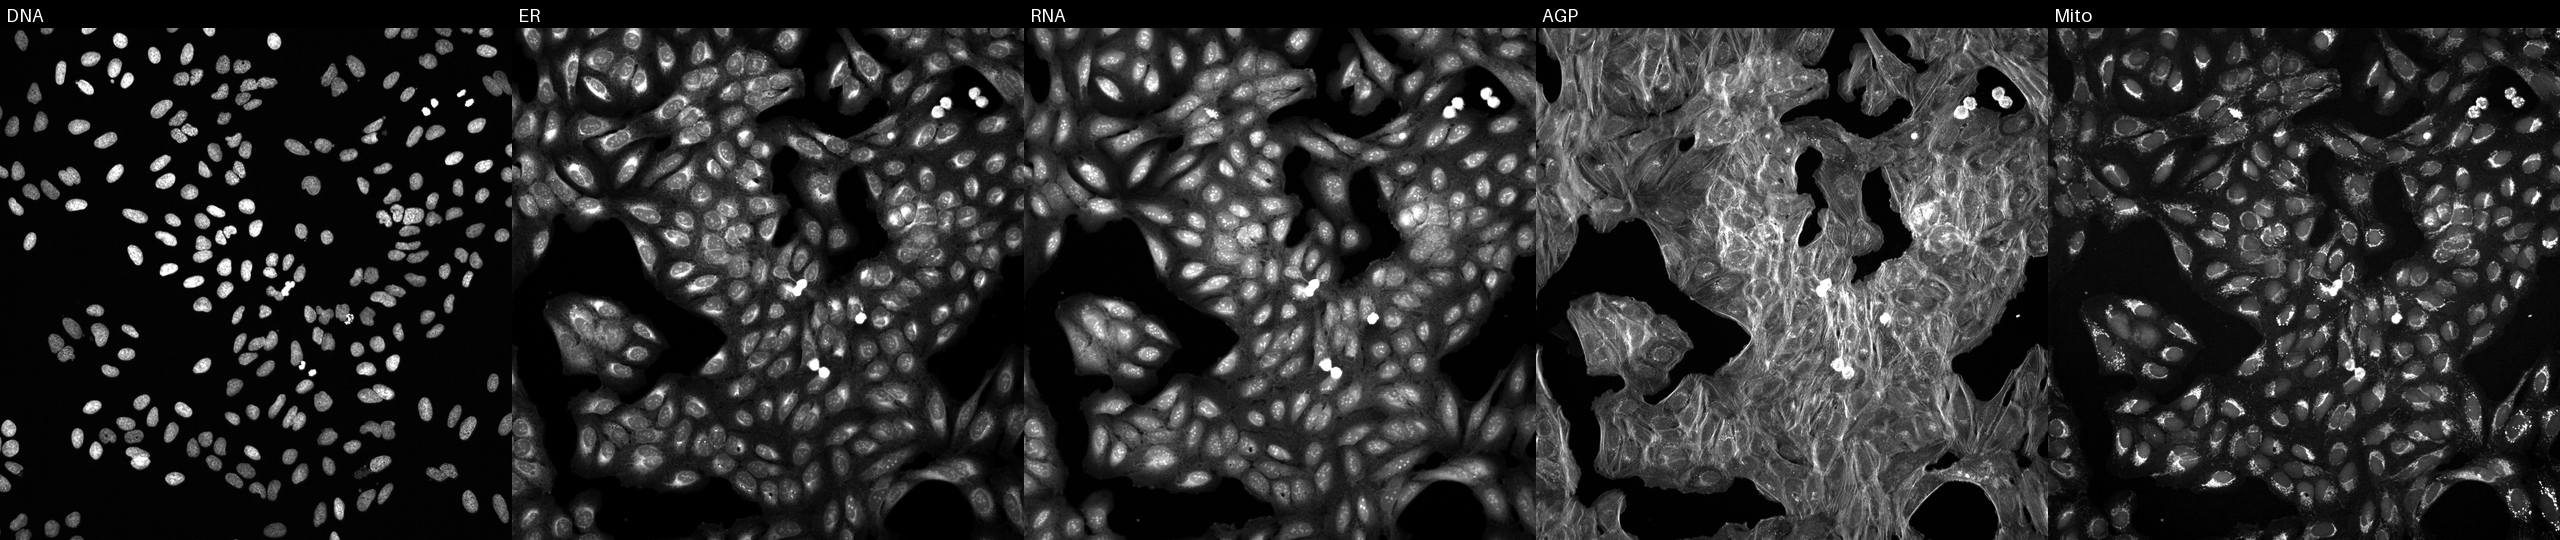
U2OS cells, Cell Painting assay, perturbed with a small-molecule compound (JUMP id JCP2022_042354). From left to right: DNA, ER, RNA, AGP, and Mito. Each panel is percentile-stretched 16-bit fluorescence. Source 6, plate 110000293081, well L17.